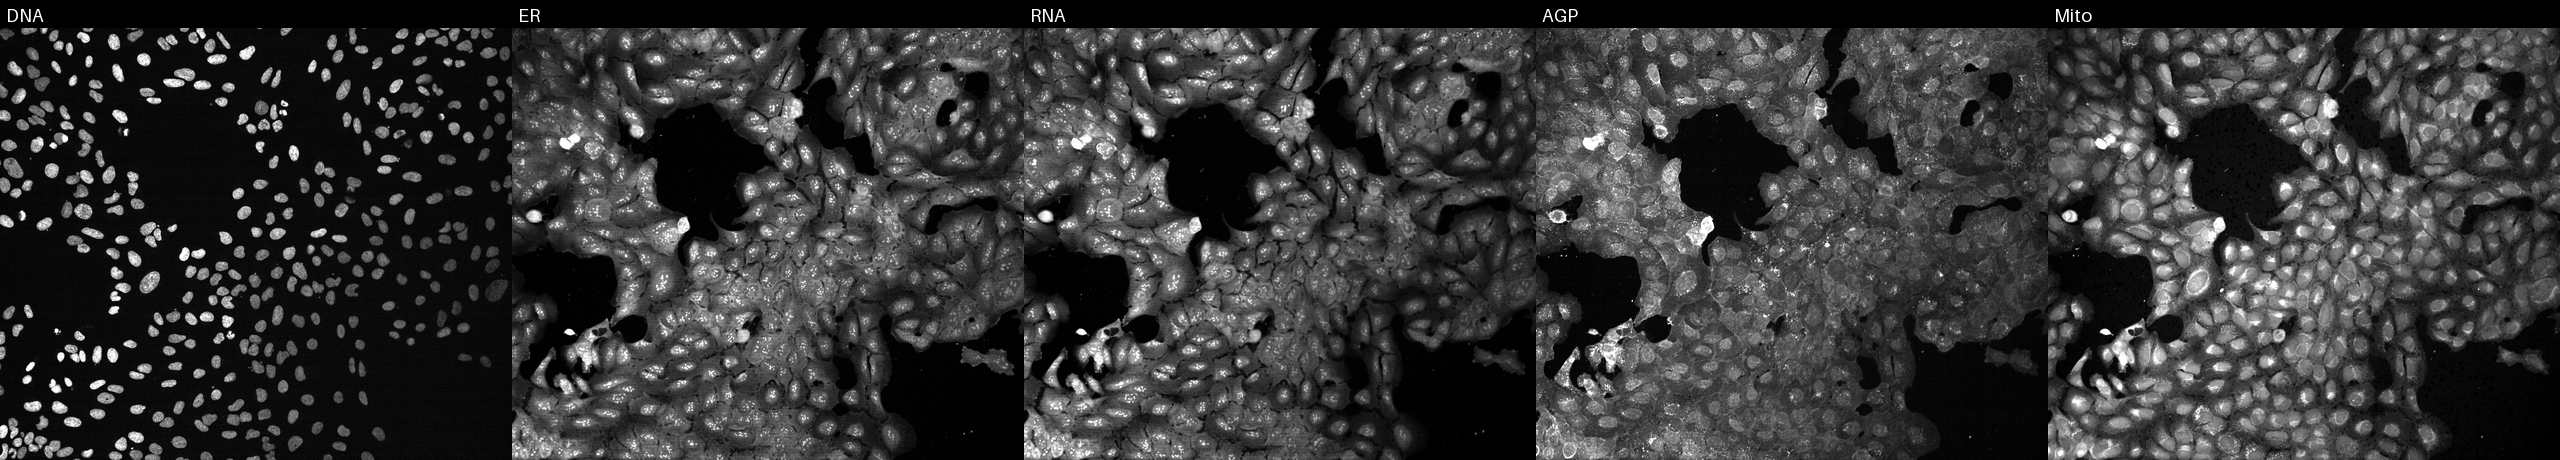
Five-channel Cell Painting image of U2OS cells CRISPR-edited to disrupt GALNT13. The five panels, left to right, show DNA, ER, RNA, AGP, and Mito. Source 13, plate CP-CC9-R1-02, well F21.